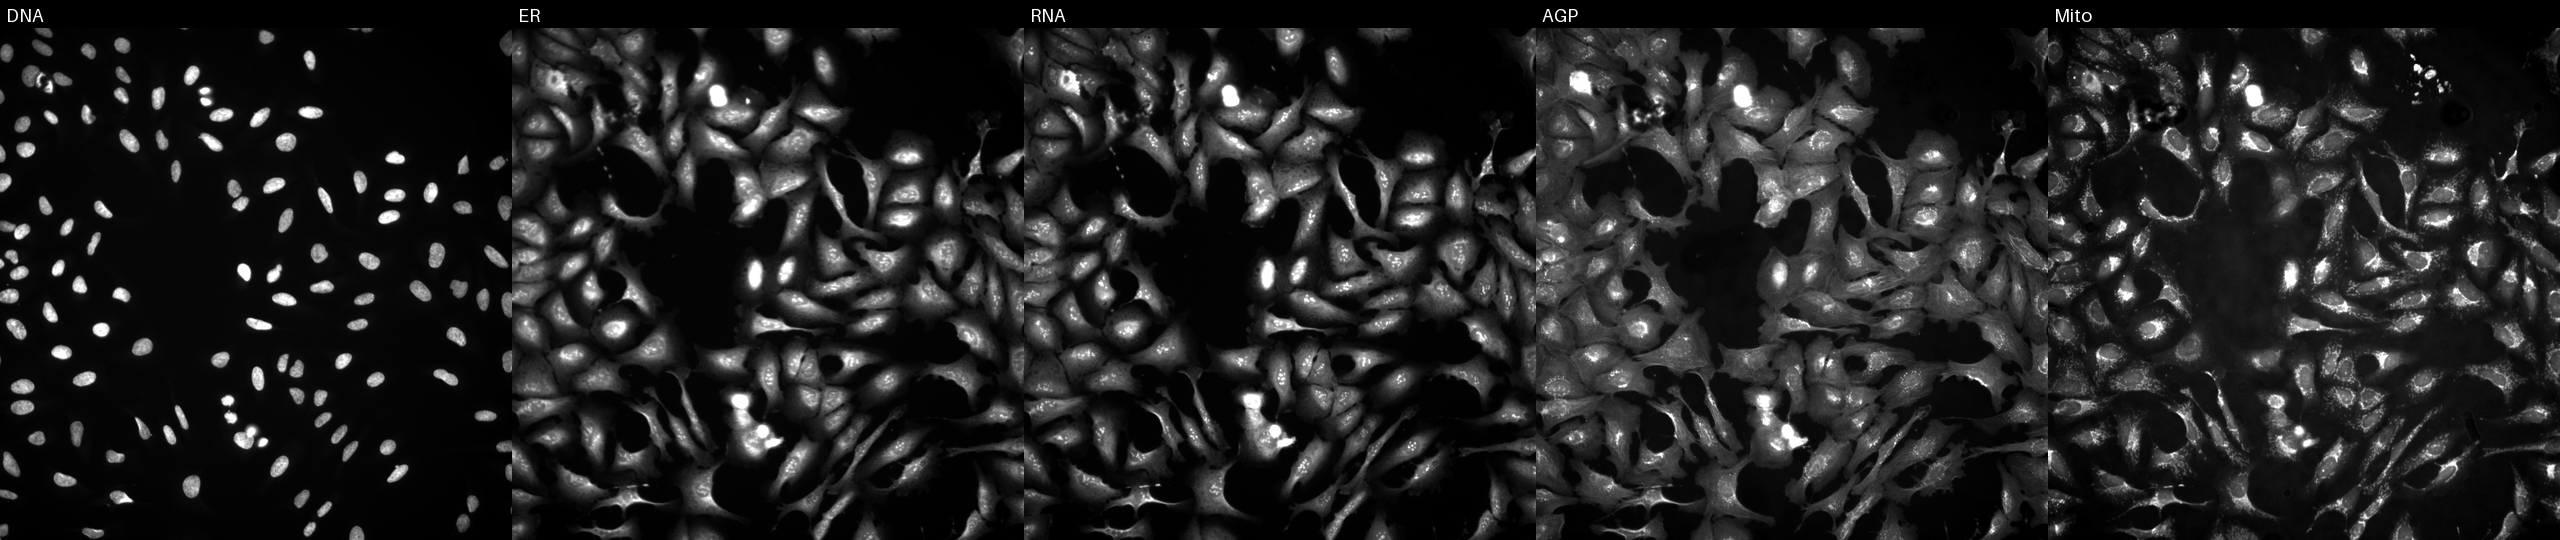
U2OS cells, Cell Painting assay, with CCDC42 overexpressed (ORF). The five panels, left to right, show DNA (nuclei); ER (endoplasmic reticulum); RNA (nucleoli and cytoplasmic RNA); AGP (actin cytoskeleton, Golgi, and plasma membrane); Mito (mitochondria). Each panel is percentile-stretched 16-bit fluorescence. Source 4, plate BR00124787, well B04.